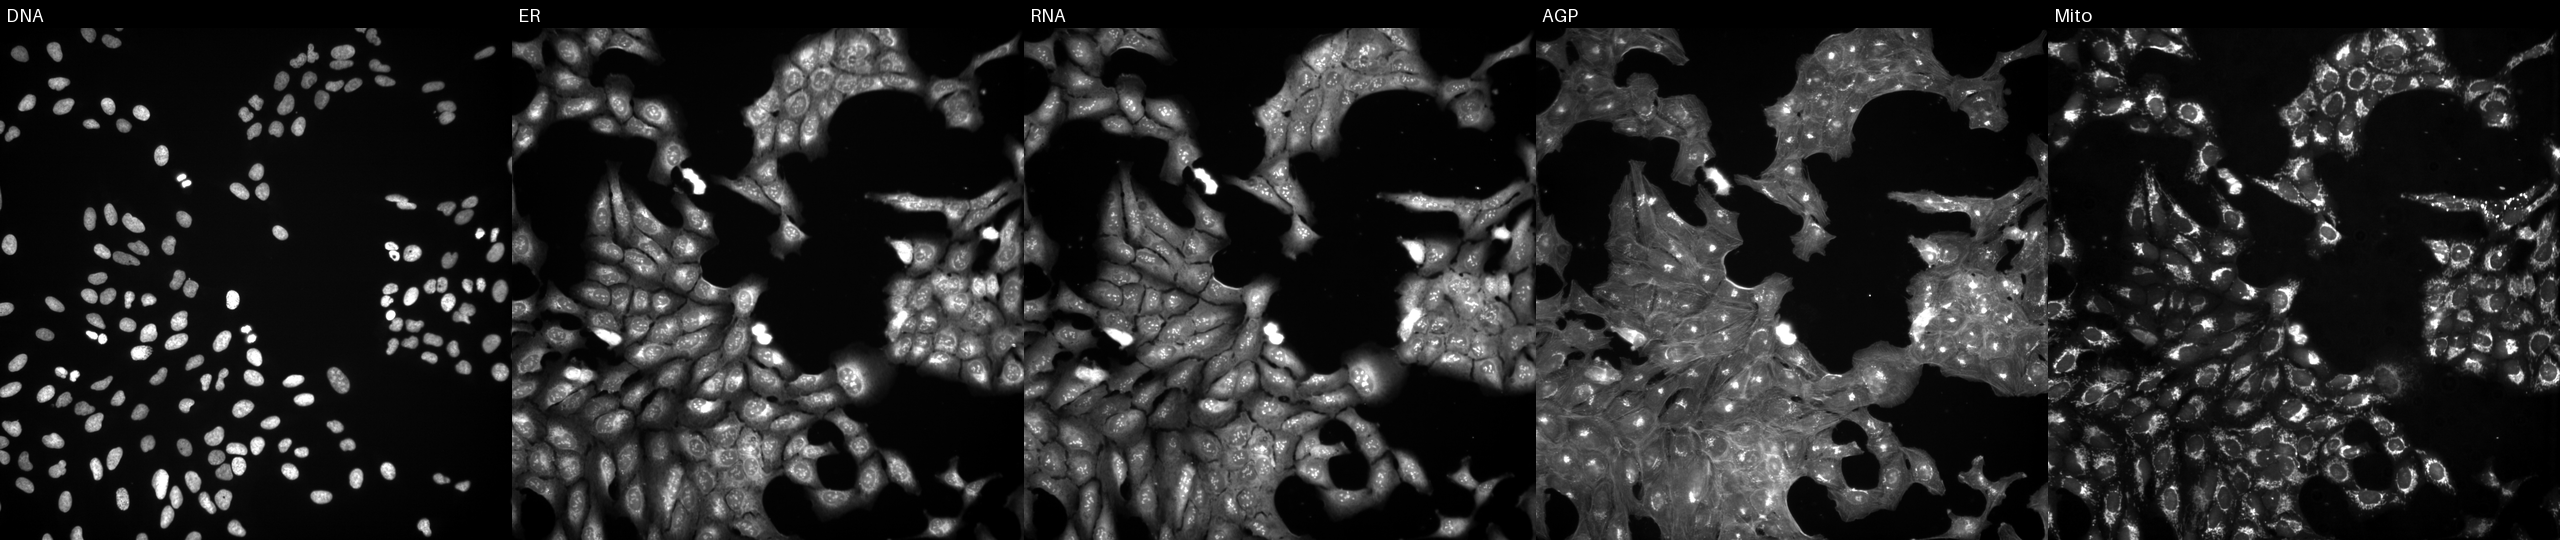
This image strip shows the five Cell Painting channels for a single field of U2OS cells exposed to a small-molecule compound (InChIKey FWTUCEZBNAHRMI-UHFFFAOYSA-N). Channels (left→right): DNA (nuclei); ER (endoplasmic reticulum); RNA (nucleoli and cytoplasmic RNA); AGP (actin cytoskeleton, Golgi, and plasma membrane); Mito (mitochondria). Source 3, plate BR5867b3, well J03.